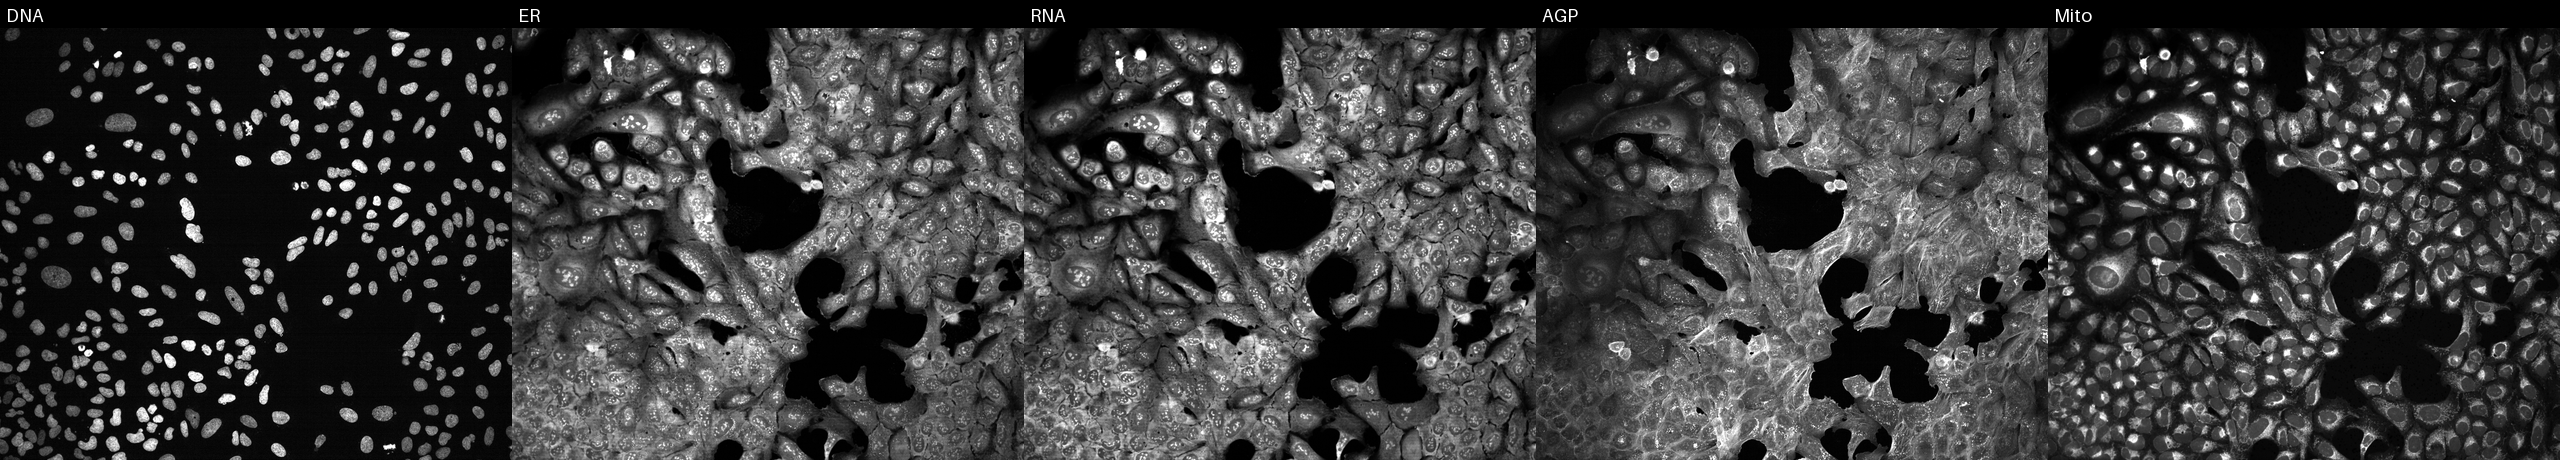
Channels (left→right): DNA (nuclei); ER (endoplasmic reticulum); RNA (nucleoli and cytoplasmic RNA); AGP (actin cytoskeleton, Golgi, and plasma membrane); Mito (mitochondria). U2OS osteosarcoma cells CRISPR-edited to disrupt PAMR1 (JUMP id JCP2022_804899). Cell Painting assay, JUMP-CP dataset. Source 13, plate CP-CC9-R6-19, well M22.